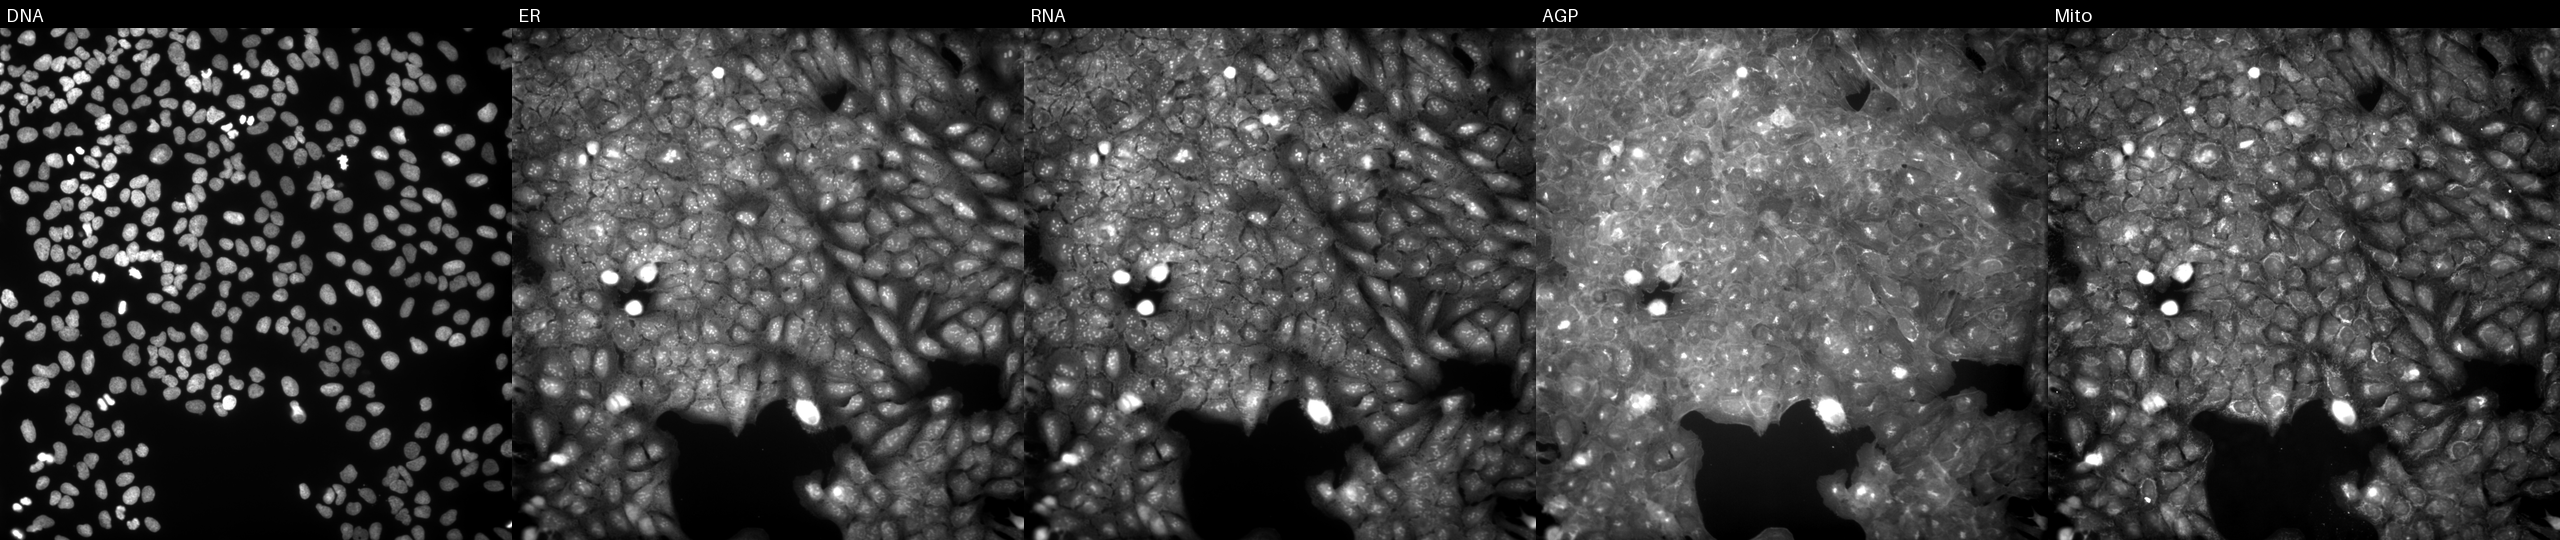
Five-channel Cell Painting image of U2OS cells treated with TC-S-7004 (positive-control compound) (JUMP id JCP2022_012818). Panels show, left to right, Hoechst 33342, concanavalin A, SYTO 14, phalloidin and WGA, MitoTracker.